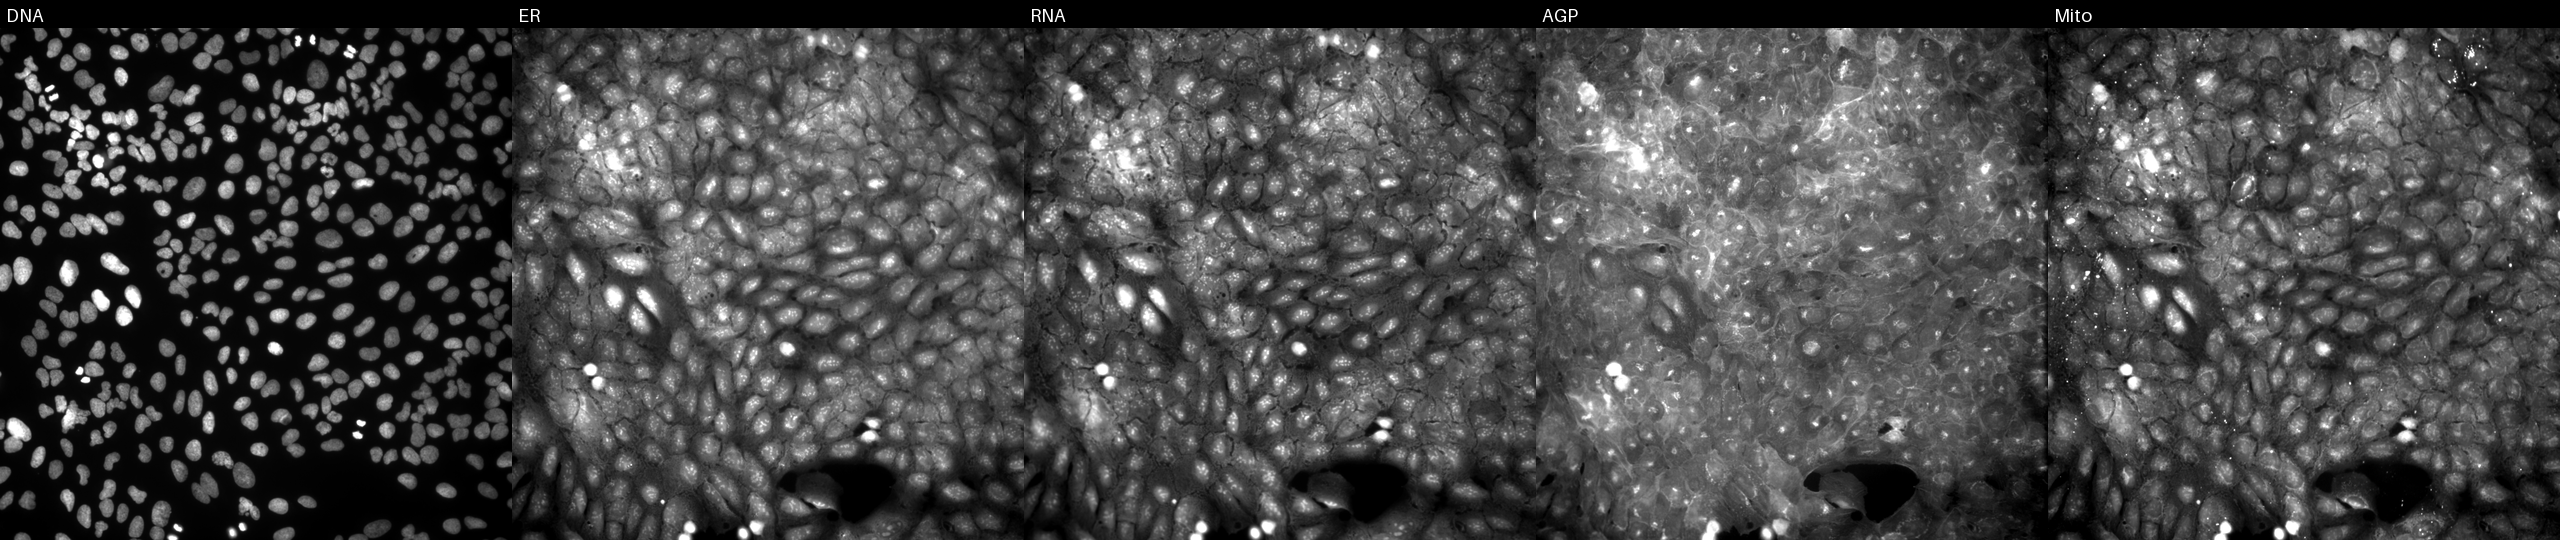
JUMP Cell Painting — COMPOUND plate. U2OS cells treated with DMSO vehicle only (negative control). From left to right: Hoechst 33342, concanavalin A, SYTO 14, phalloidin and WGA, MitoTracker.